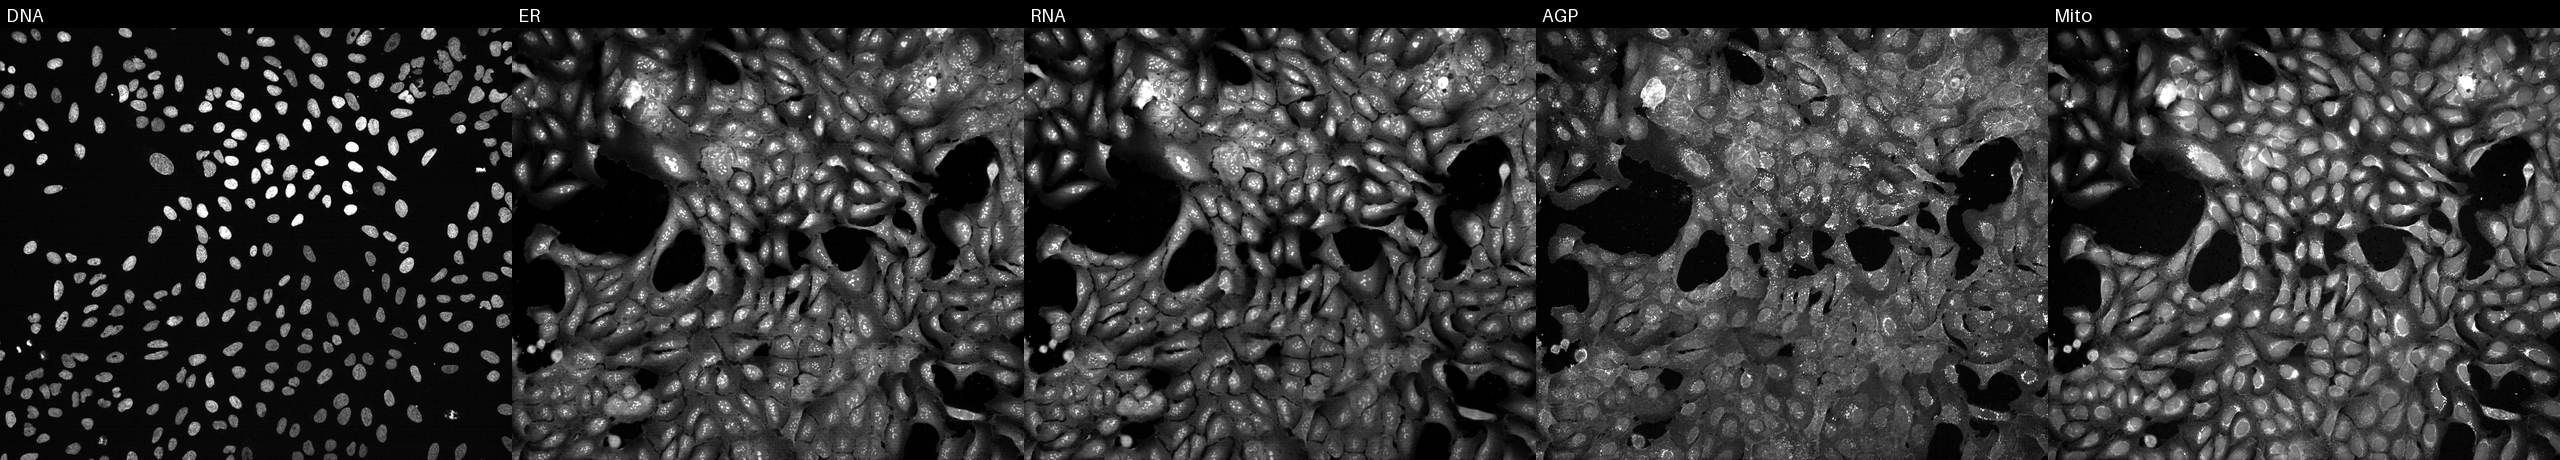
The five panels, left to right, show DNA, ER, RNA, AGP, and Mito. U2OS osteosarcoma cells following CRISPR knockout of POLR3H (JUMP id JCP2022_805359). Cell Painting assay, JUMP-CP dataset.